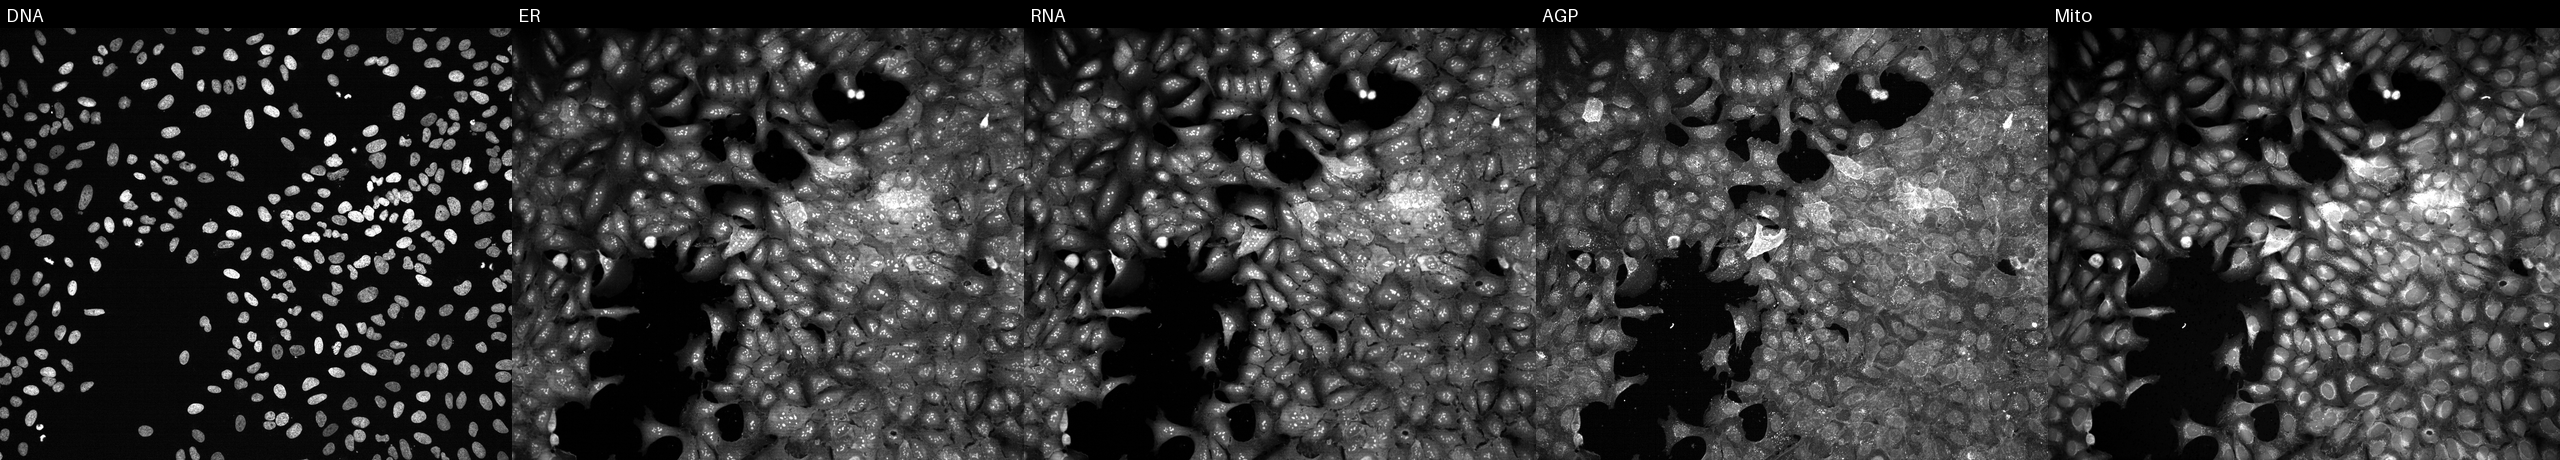
U2OS cells, Cell Painting assay, CRISPR-edited to disrupt UQCR11. Panels show, left to right, DNA, ER, RNA, AGP, and Mito. Each panel is percentile-stretched 16-bit fluorescence.